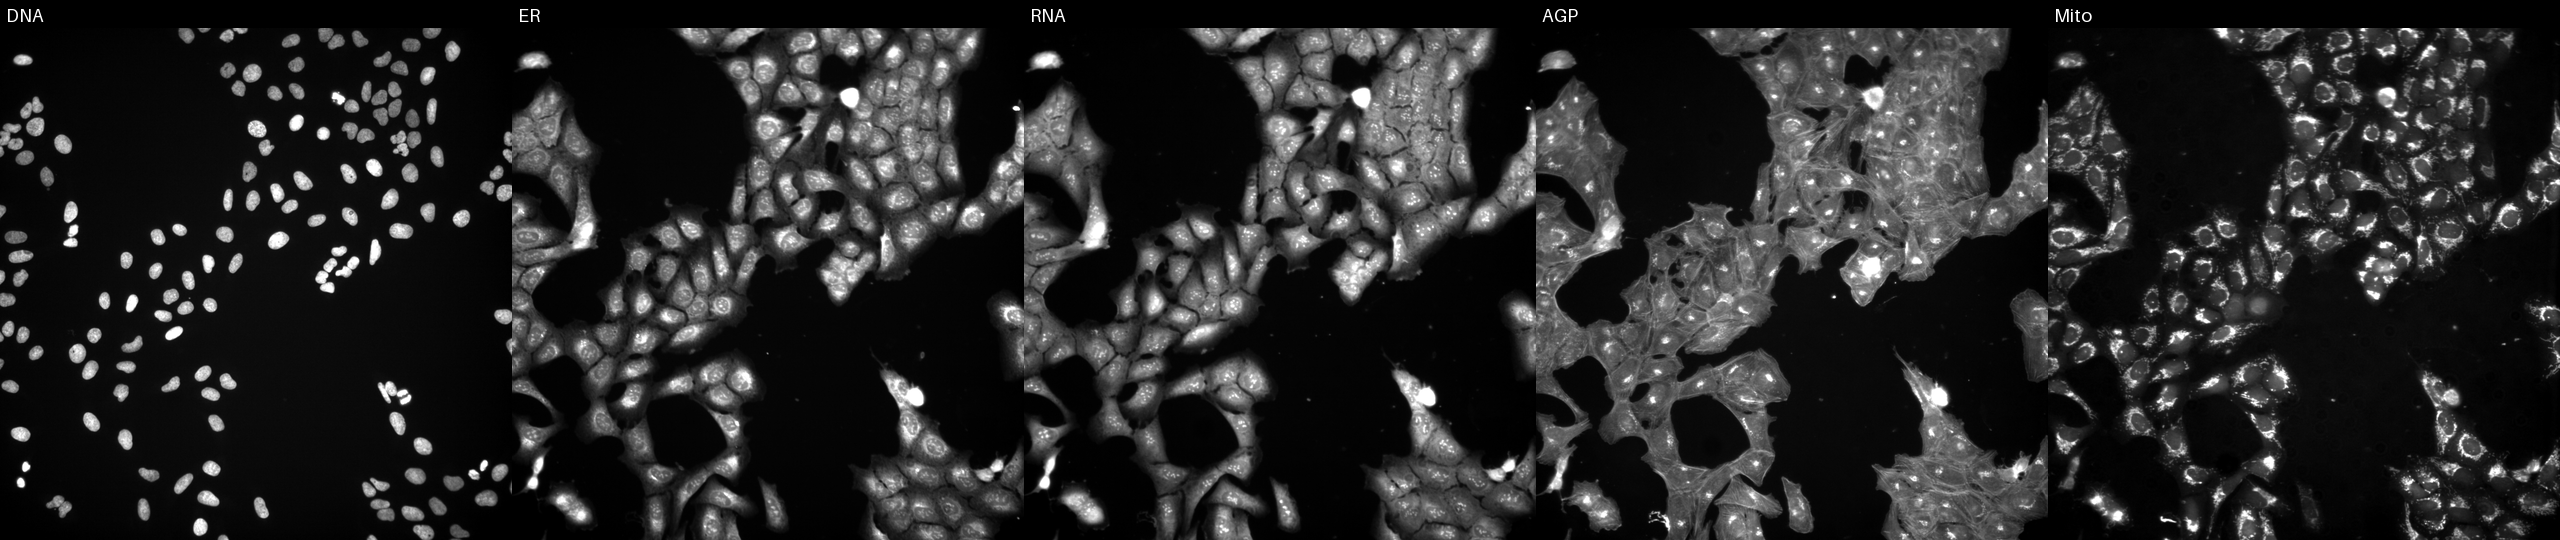
This image strip shows the five Cell Painting channels for a single field of U2OS cells treated with a small-molecule compound (InChIKey XEDBYYXKMTYTDP-UHFFFAOYSA-N). The five panels, left to right, show DNA, ER, RNA, AGP, and Mito. Source 3, plate BR5867b3, well C09.